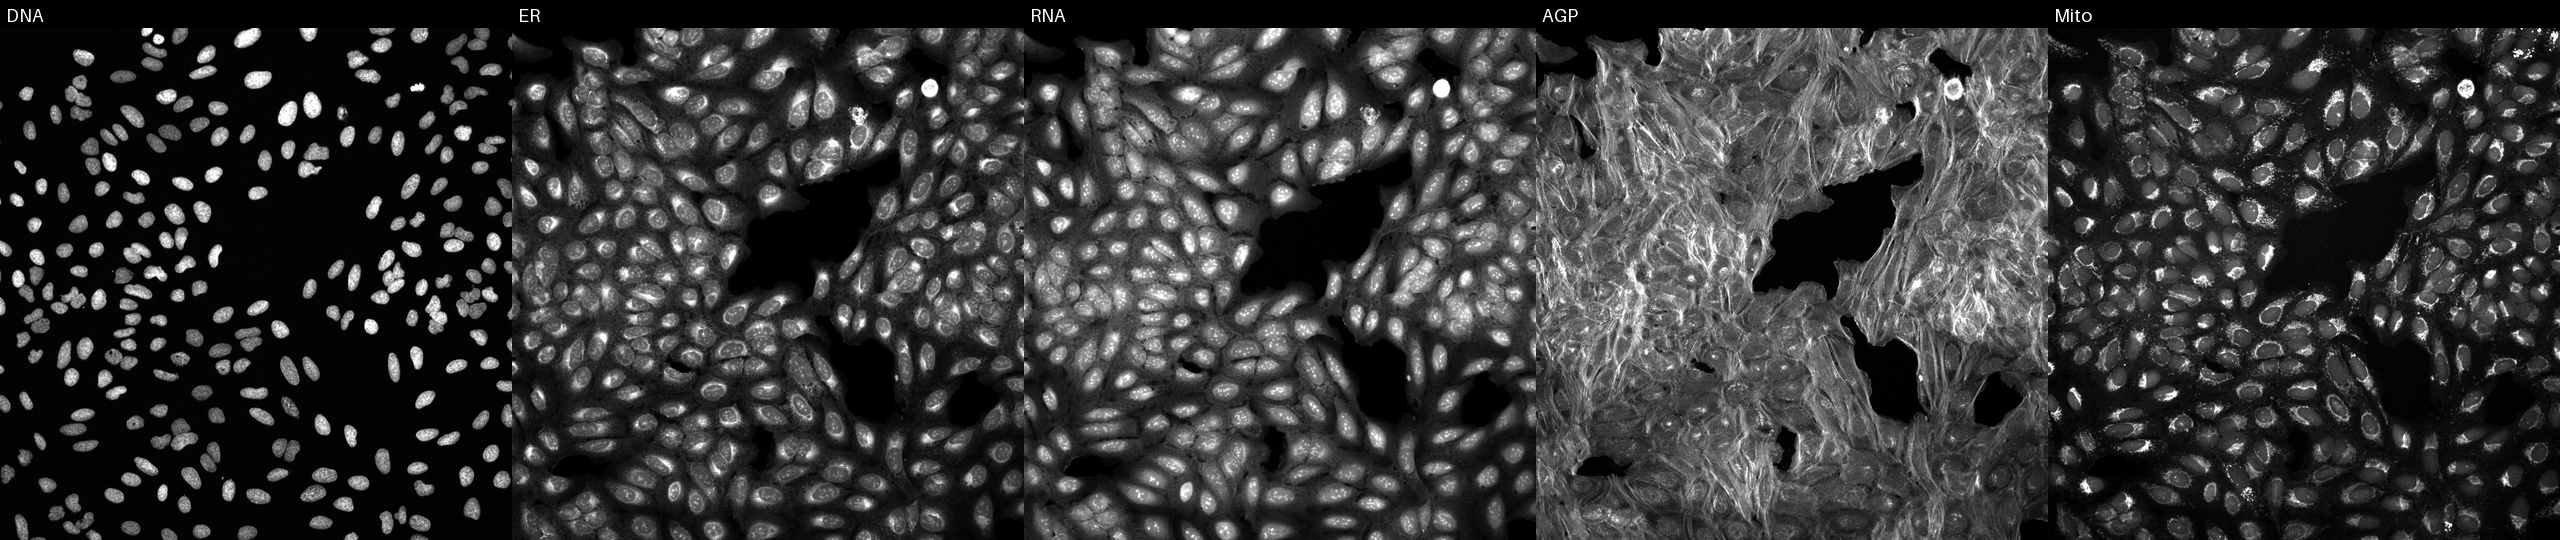
U2OS cells, Cell Painting assay, perturbed with a small-molecule compound (InChIKey PBHZTGLWOVYSAP-UHFFFAOYSA-N). Panels show, left to right, Hoechst 33342, concanavalin A, SYTO 14, phalloidin and WGA, MitoTracker. Each panel is percentile-stretched 16-bit fluorescence.